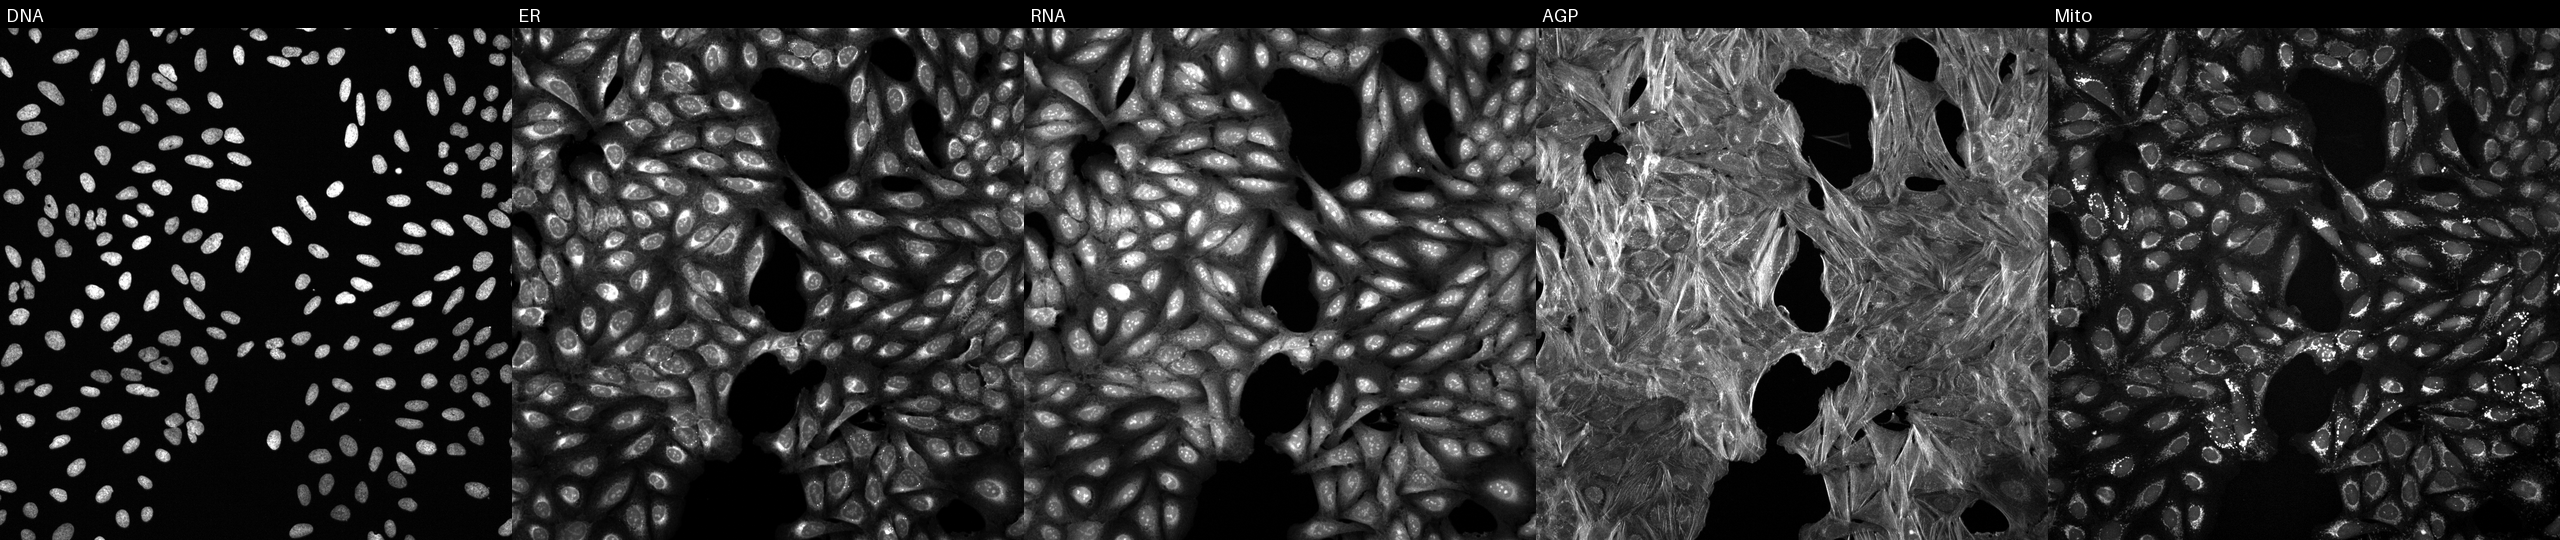
High-content fluorescence microscopy (Cell Painting). Cell line: U2OS. Perturbation: treated with a small-molecule compound. From left to right: DNA, ER, RNA, AGP, and Mito.